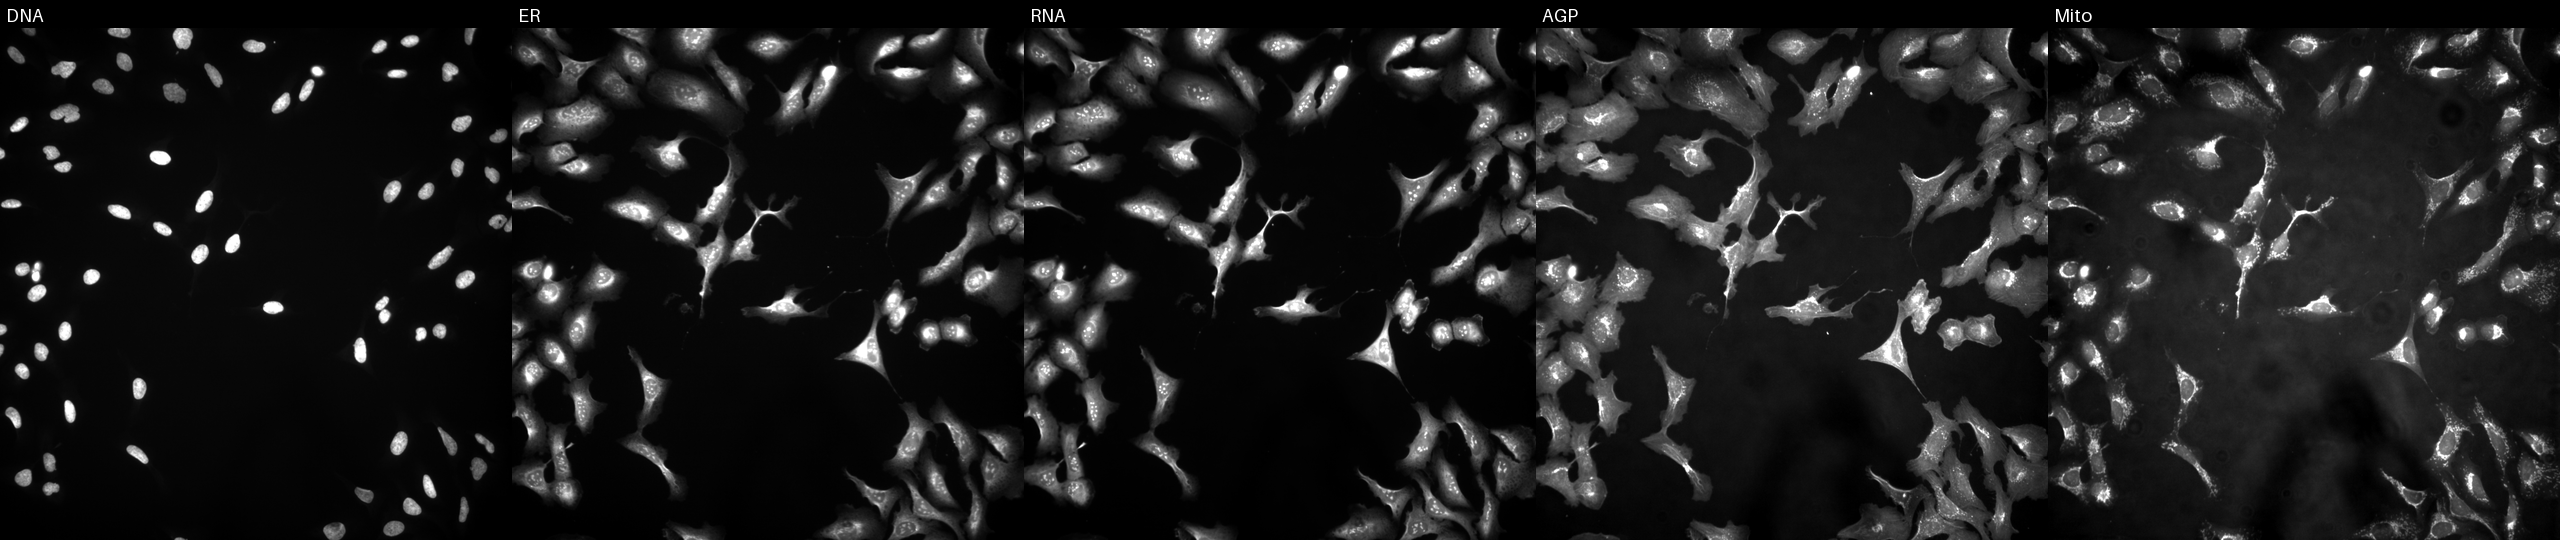
JUMP Cell Painting — ORF plate. U2OS cells with FLRT1 overexpressed (ORF) (JUMP id JCP2022_907414). From left to right: DNA (nuclei); ER (endoplasmic reticulum); RNA (nucleoli and cytoplasmic RNA); AGP (actin cytoskeleton, Golgi, and plasma membrane); Mito (mitochondria).